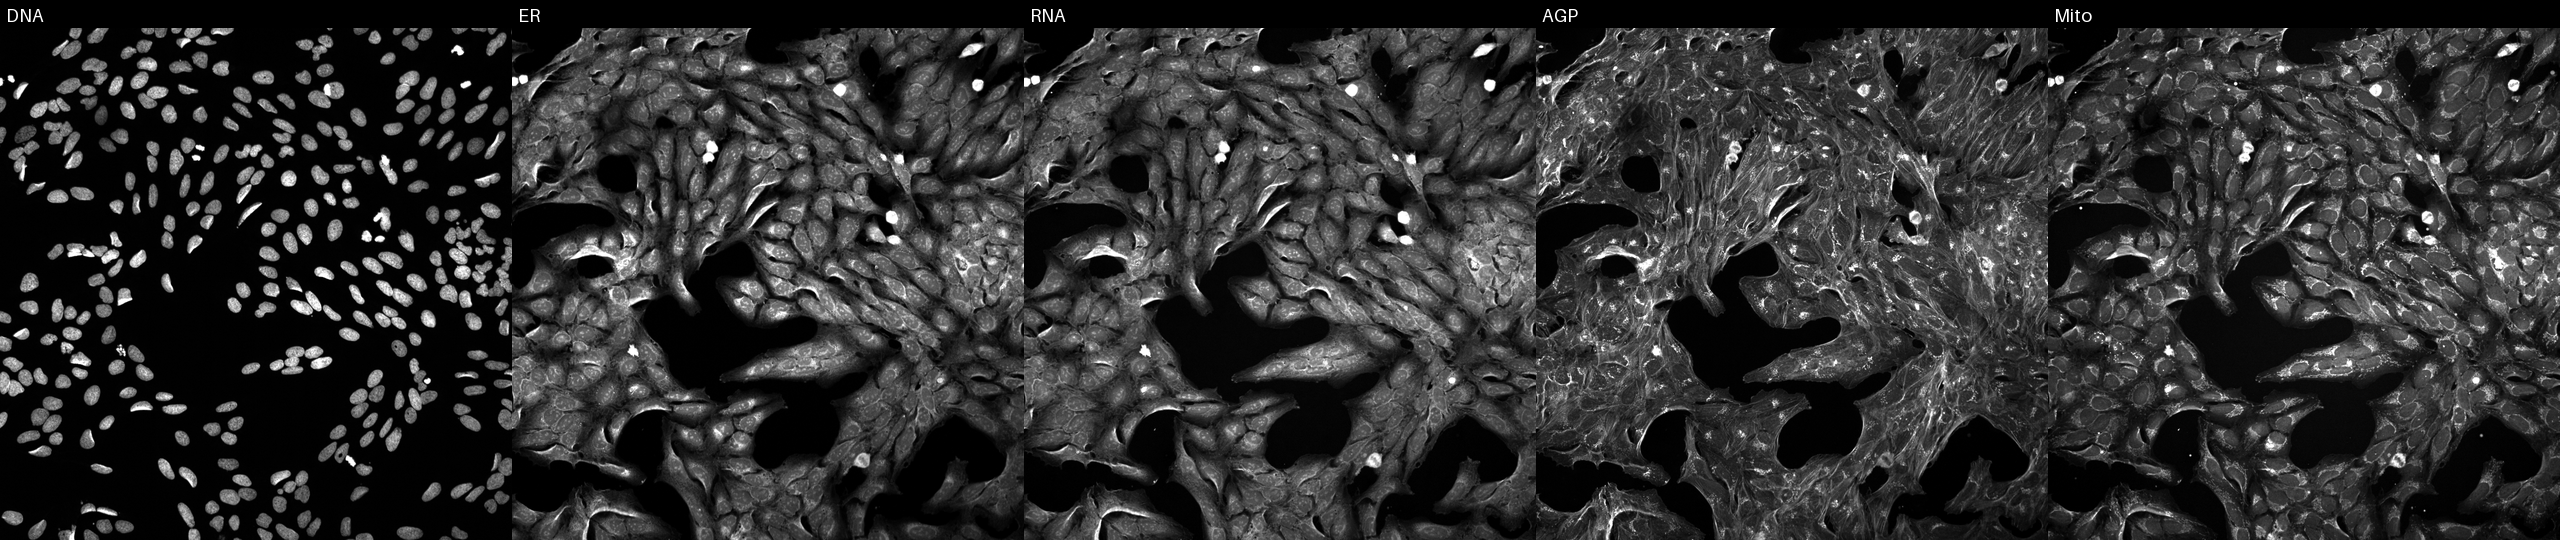
JUMP Cell Painting — TARGET2 plate. U2OS cells perturbed with a small-molecule compound (InChIKey CDMGBJANTYXAIV-UHFFFAOYSA-N) [SMILES: C[S+]([O-])c1ccc(-c2nc(-c3ccc(F)cc3)c(-c3ccncc3)[nH]2)cc1]. Channels (left→right): DNA (nuclei); ER (endoplasmic reticulum); RNA (nucleoli and cytoplasmic RNA); AGP (actin cytoskeleton, Golgi, and plasma membrane); Mito (mitochondria).